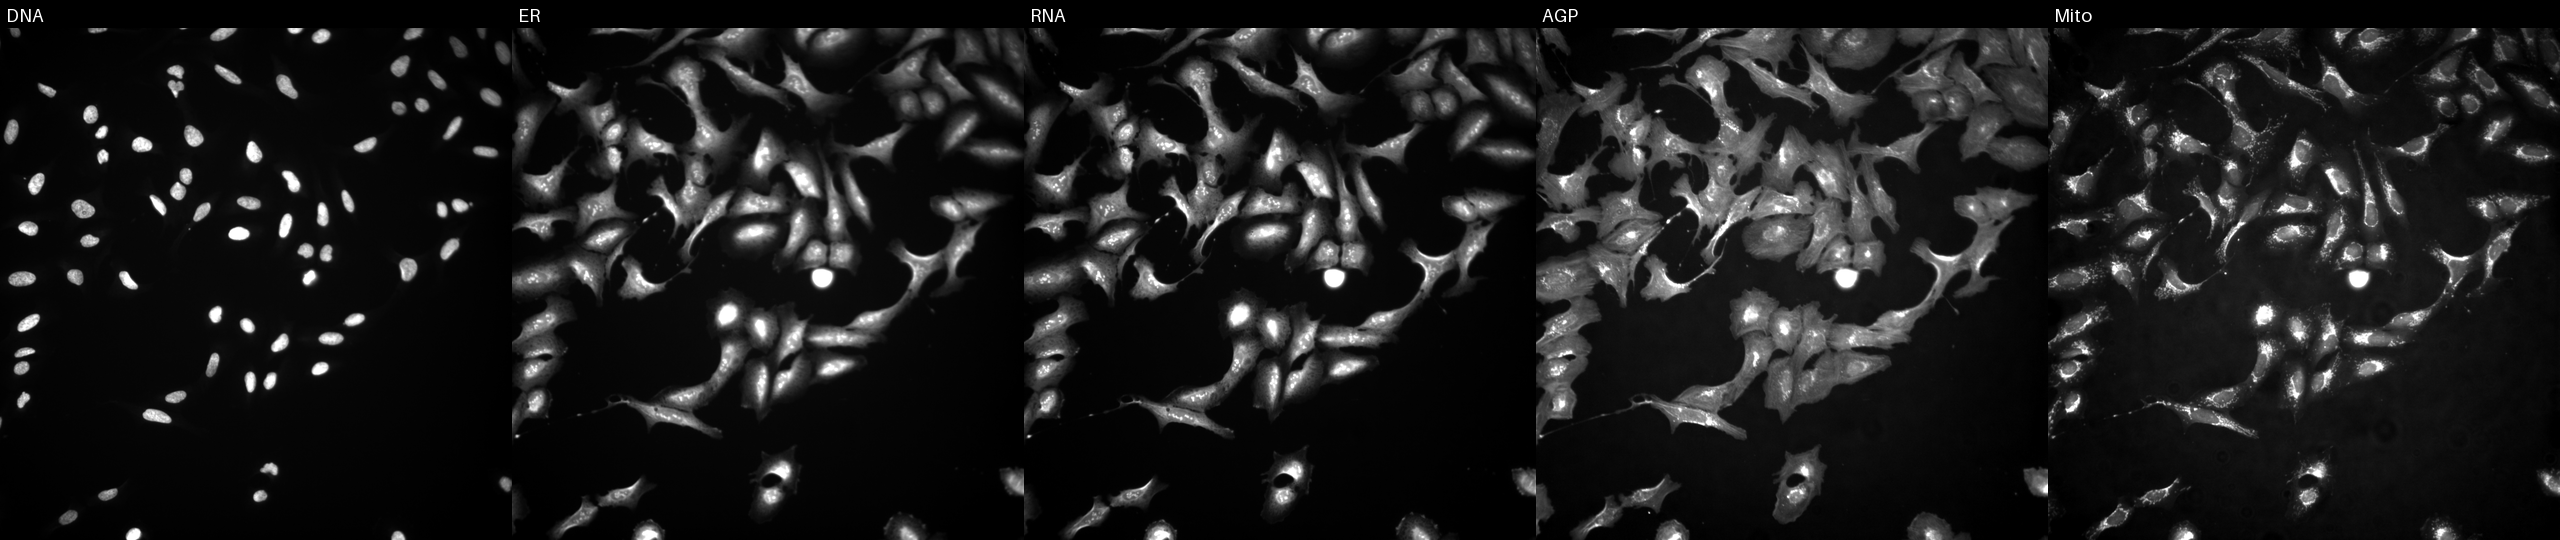
Five-channel Cell Painting image of U2OS cells overexpressing SIRT5 via ORF transduction. Channels (left→right): Hoechst 33342, concanavalin A, SYTO 14, phalloidin and WGA, MitoTracker.